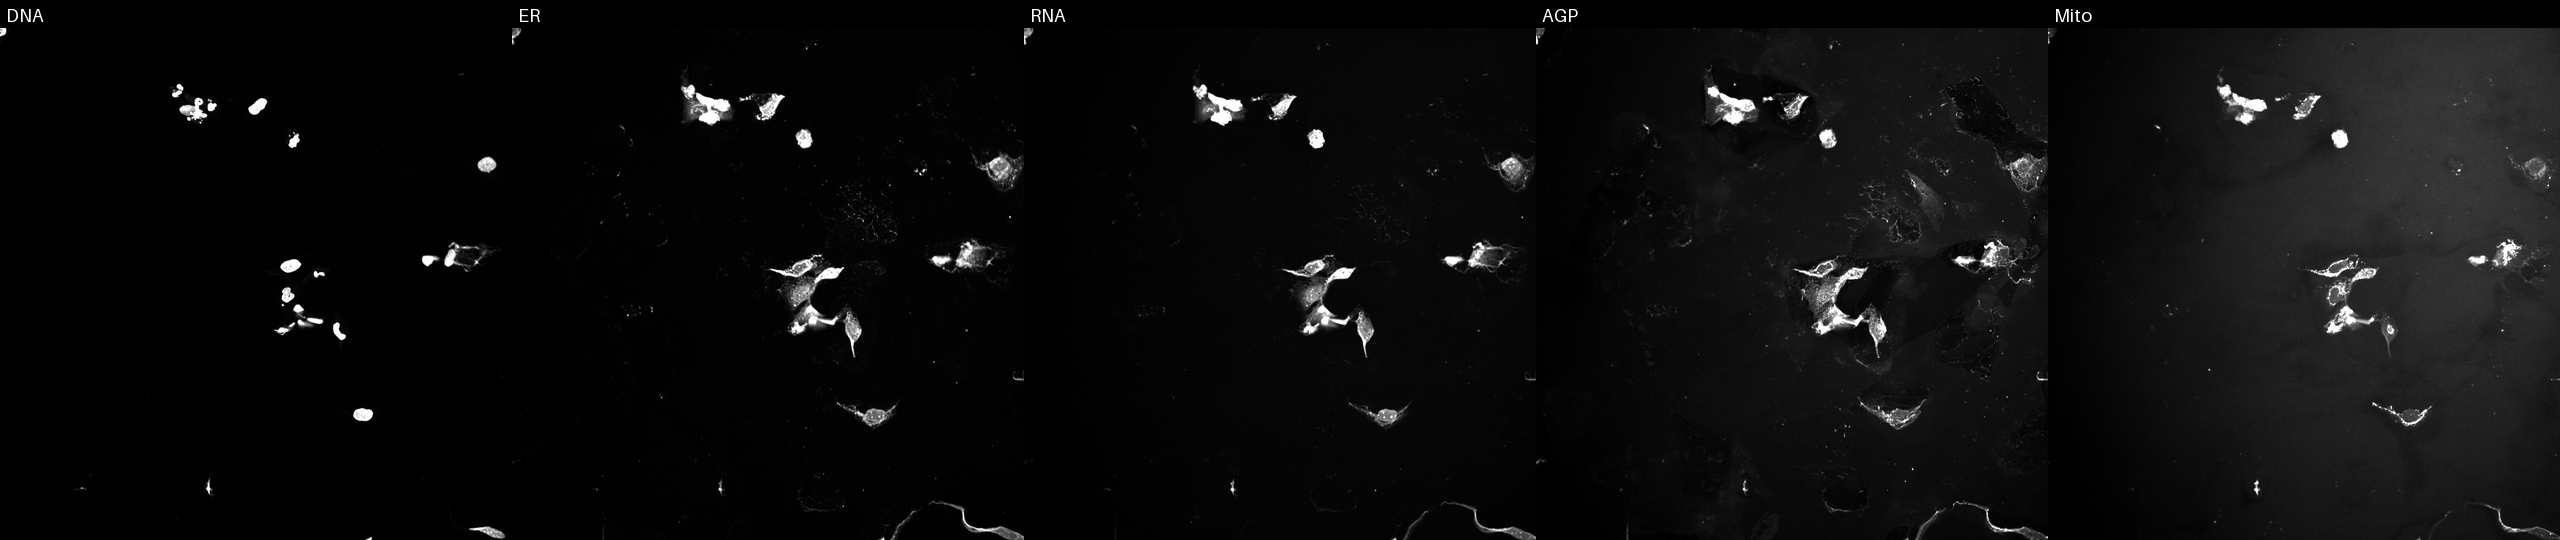
Panels show, left to right, DNA, ER, RNA, AGP, and Mito. U2OS osteosarcoma cells treated with a small-molecule compound (InChIKey RVAQIUULWULRNW-UHFFFAOYSA-N) (JUMP id JCP2022_080920). Cell Painting assay, JUMP-CP dataset.